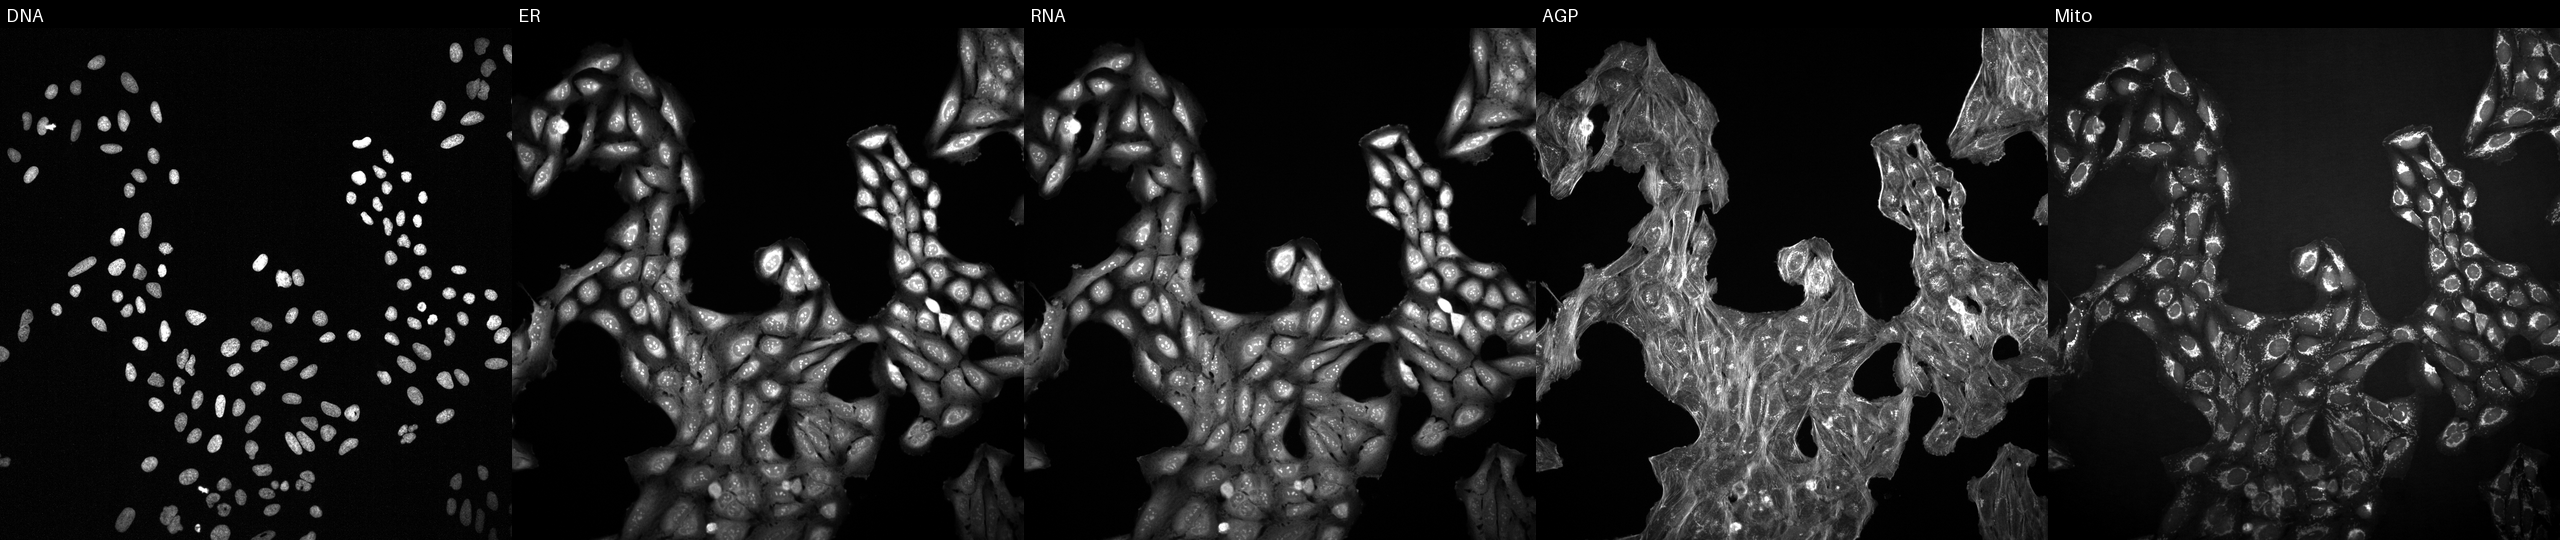
Five-channel Cell Painting image of U2OS cells exposed to a small-molecule compound (InChIKey GZTYYMWYXUCRGO-UHFFFAOYSA-N). Channels (left→right): Hoechst 33342, concanavalin A, SYTO 14, phalloidin and WGA, MitoTracker.